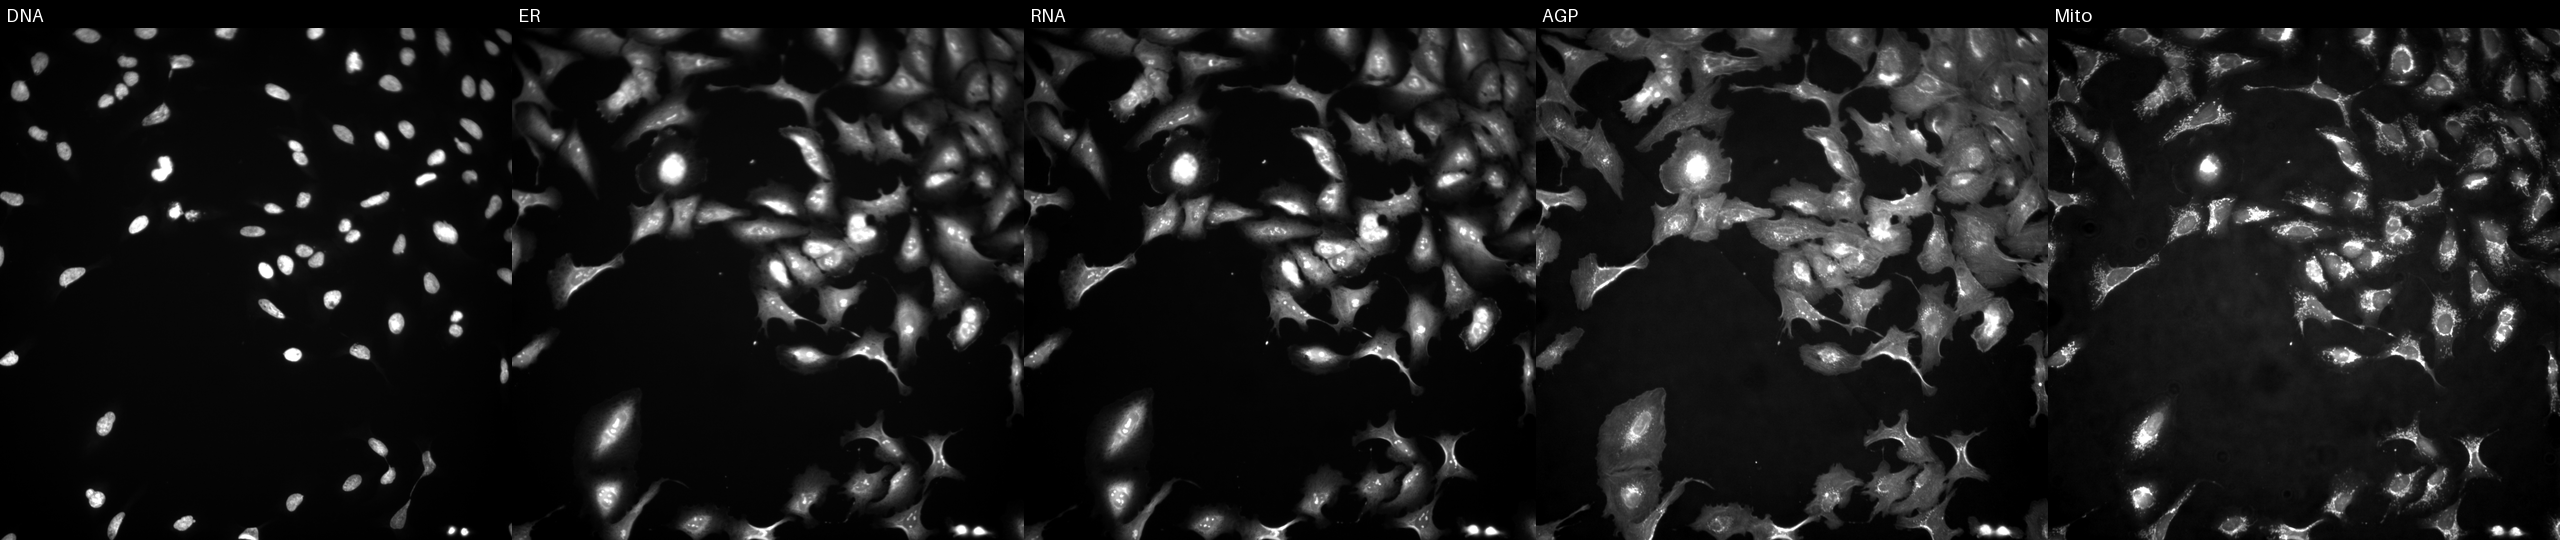
JUMP Cell Painting — ORF plate. U2OS cells with PYHIN1 overexpressed (ORF) (JUMP id JCP2022_904706). Channels (left→right): Hoechst 33342, concanavalin A, SYTO 14, phalloidin and WGA, MitoTracker.